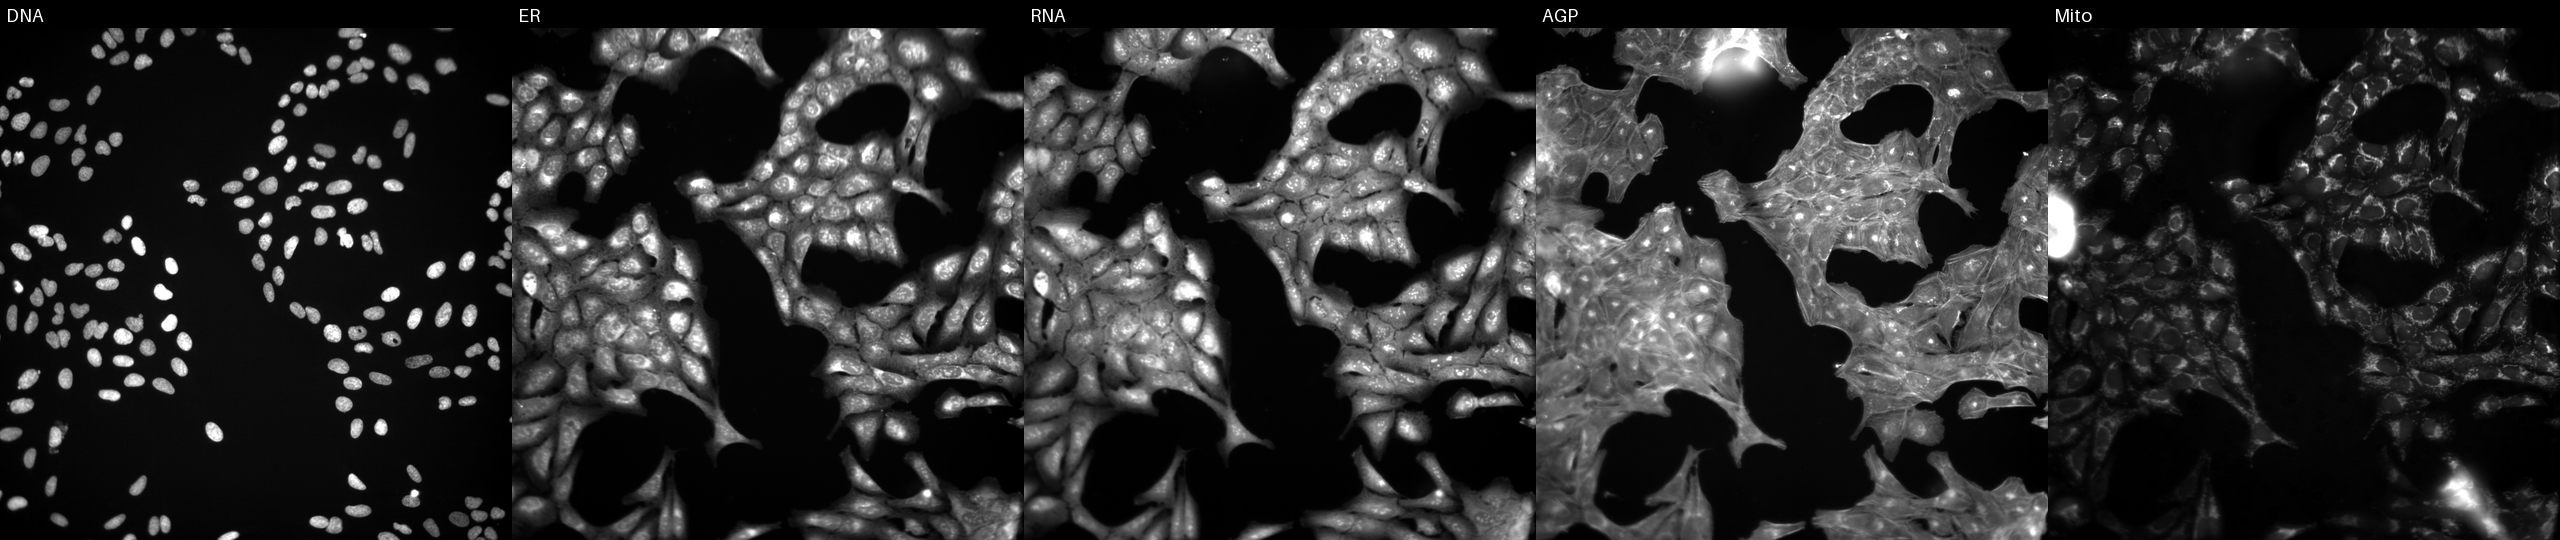
This image strip shows the five Cell Painting channels for a single field of U2OS cells perturbed with a small-molecule compound (JUMP id JCP2022_027911). Panels show, left to right, DNA (nuclei); ER (endoplasmic reticulum); RNA (nucleoli and cytoplasmic RNA); AGP (actin cytoskeleton, Golgi, and plasma membrane); Mito (mitochondria). Source 3, plate JCPQC053, well A06.